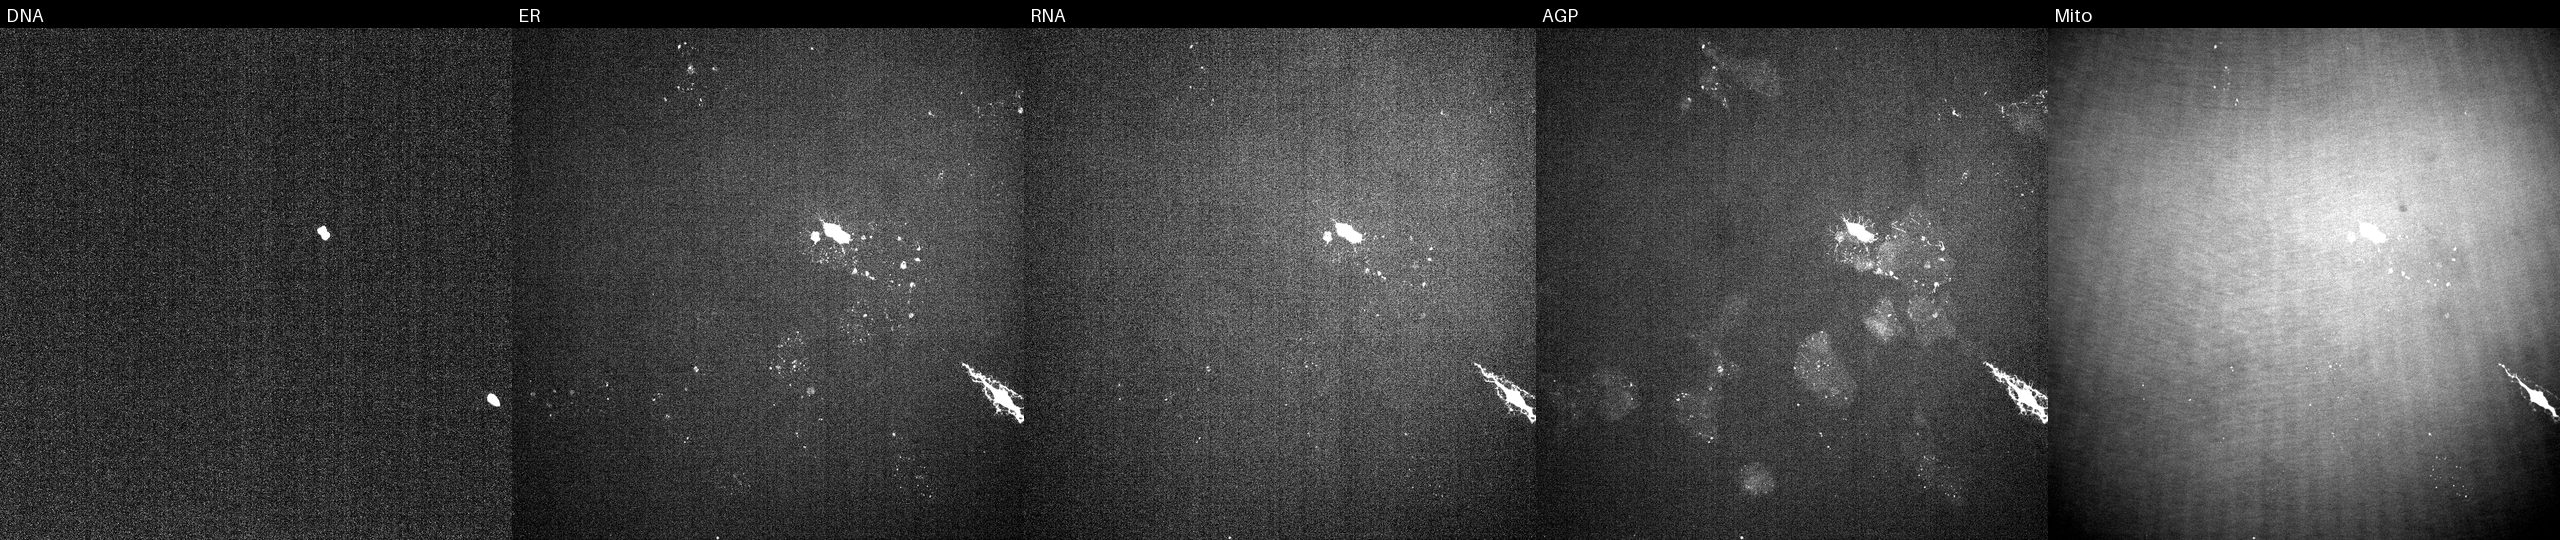
JUMP Cell Painting — TARGET2 plate. U2OS cells perturbed with a small-molecule compound (InChIKey IAYGCINLNONXHY-UHFFFAOYSA-N) (JUMP id JCP2022_033914). The five panels, left to right, show DNA (nuclei); ER (endoplasmic reticulum); RNA (nucleoli and cytoplasmic RNA); AGP (actin cytoskeleton, Golgi, and plasma membrane); Mito (mitochondria). Source 2, plate 1053599503, well F22.